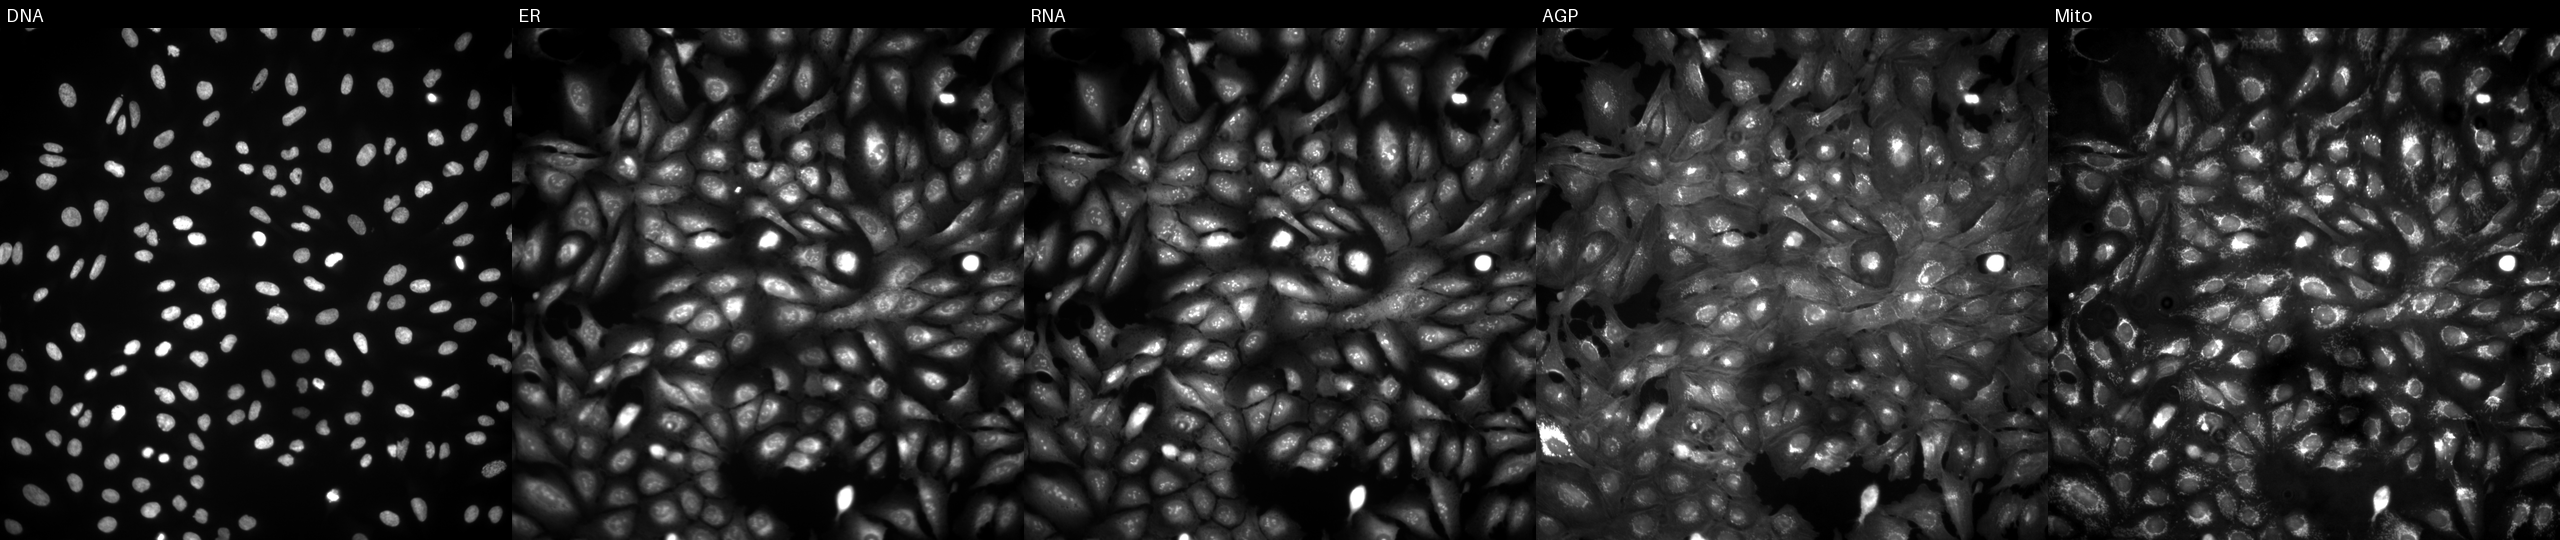
This image strip shows the five Cell Painting channels for a single field of U2OS cells transduced with an ORF construct for PIGR. The five panels, left to right, show DNA, ER, RNA, AGP, and Mito.